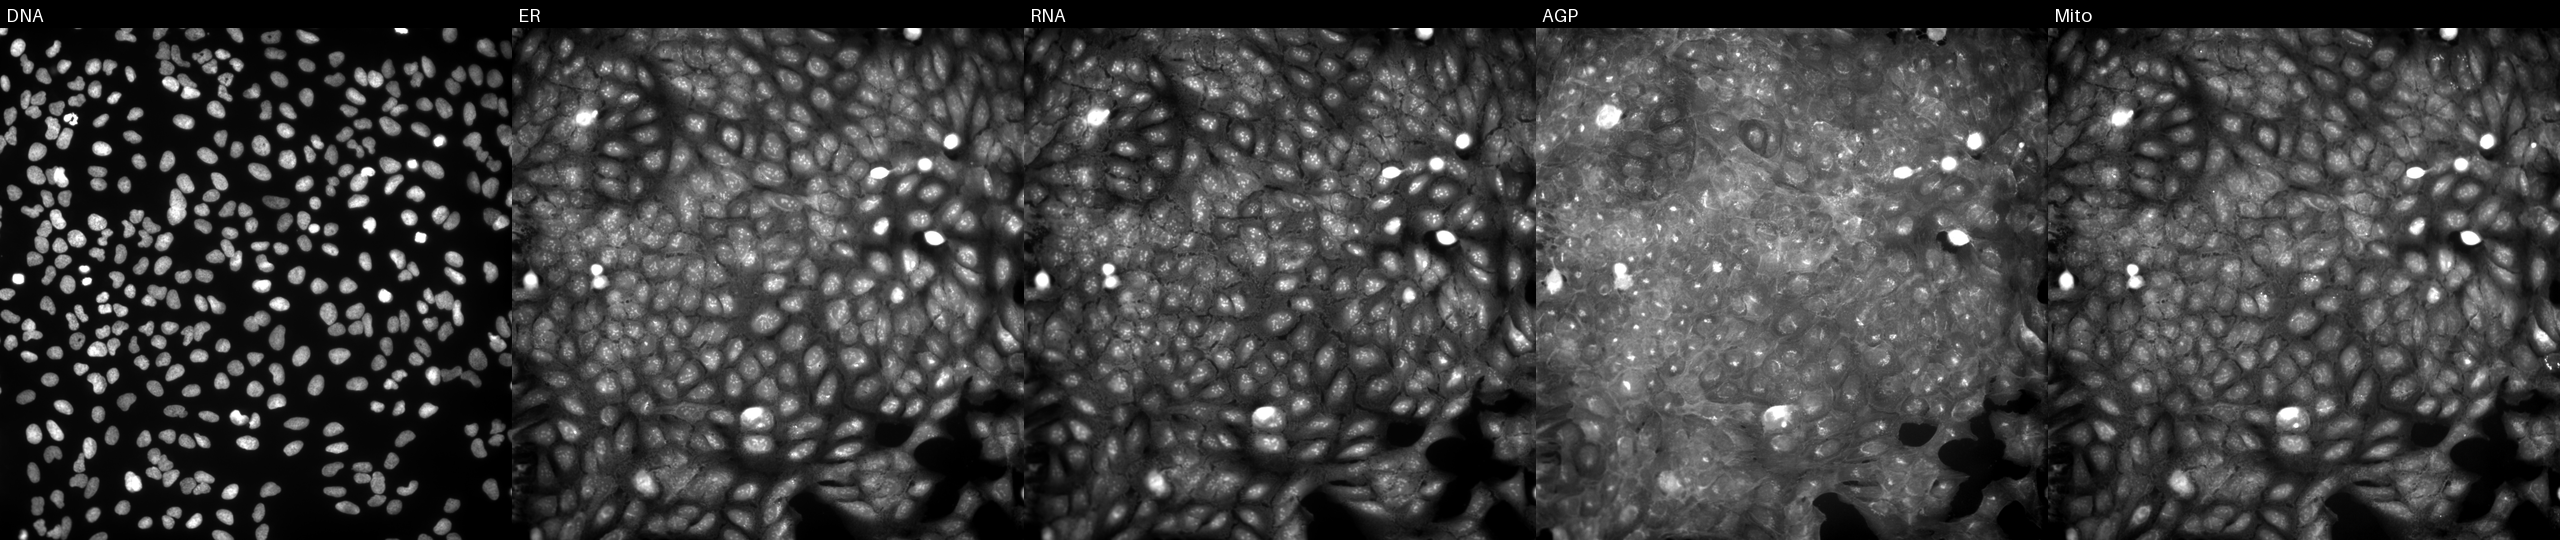
High-content fluorescence microscopy (Cell Painting). Cell line: U2OS. Perturbation: treated with a small-molecule compound [SMILES: C=C(C)COc1ccc2oc(C)c(C(=O)OCCOC)c2c1]. Channels (left→right): Hoechst 33342, concanavalin A, SYTO 14, phalloidin and WGA, MitoTracker. Source 9, plate GR00003382, well V19.